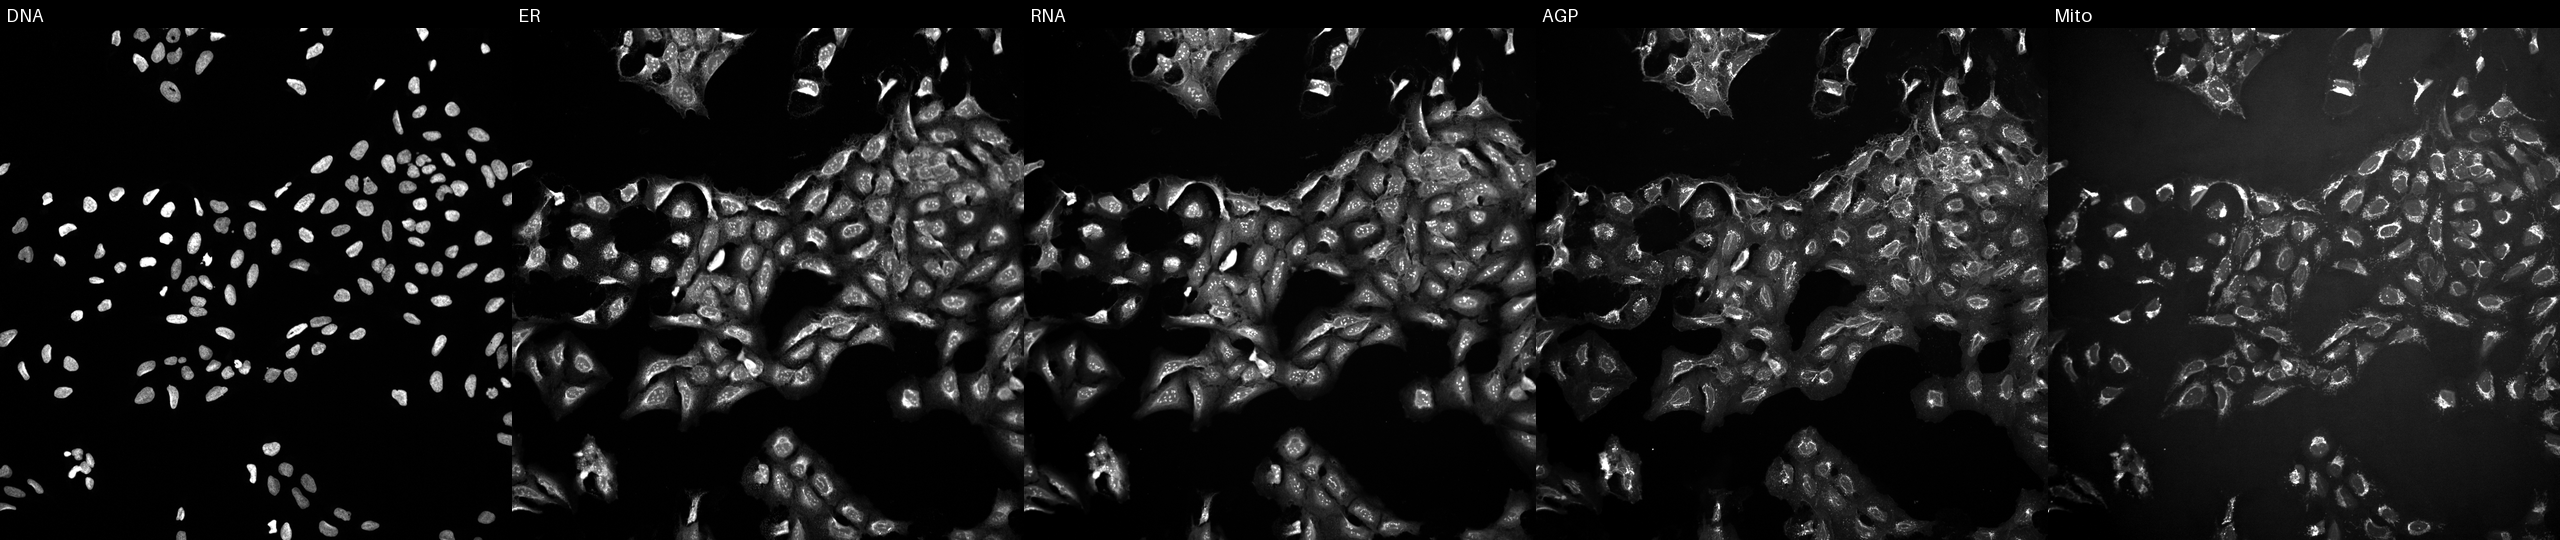
Five-channel Cell Painting image of U2OS cells treated with DMSO vehicle only (negative control). From left to right: Hoechst 33342, concanavalin A, SYTO 14, phalloidin and WGA, MitoTracker.